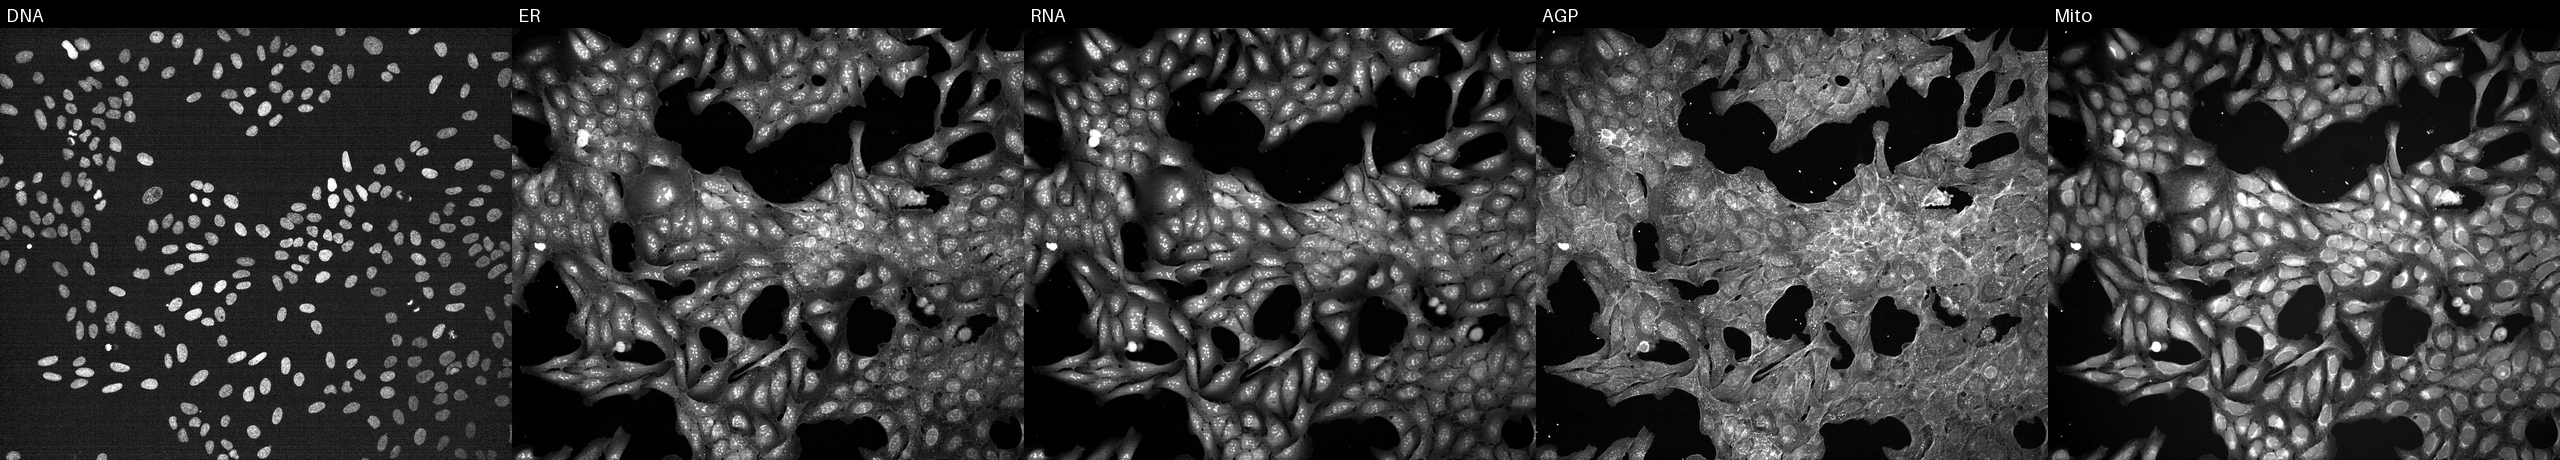
Five-channel Cell Painting image of U2OS cells exposed to DMSO alone as a negative control (JUMP id JCP2022_033924). From left to right: DNA (nuclei); ER (endoplasmic reticulum); RNA (nucleoli and cytoplasmic RNA); AGP (actin cytoskeleton, Golgi, and plasma membrane); Mito (mitochondria).